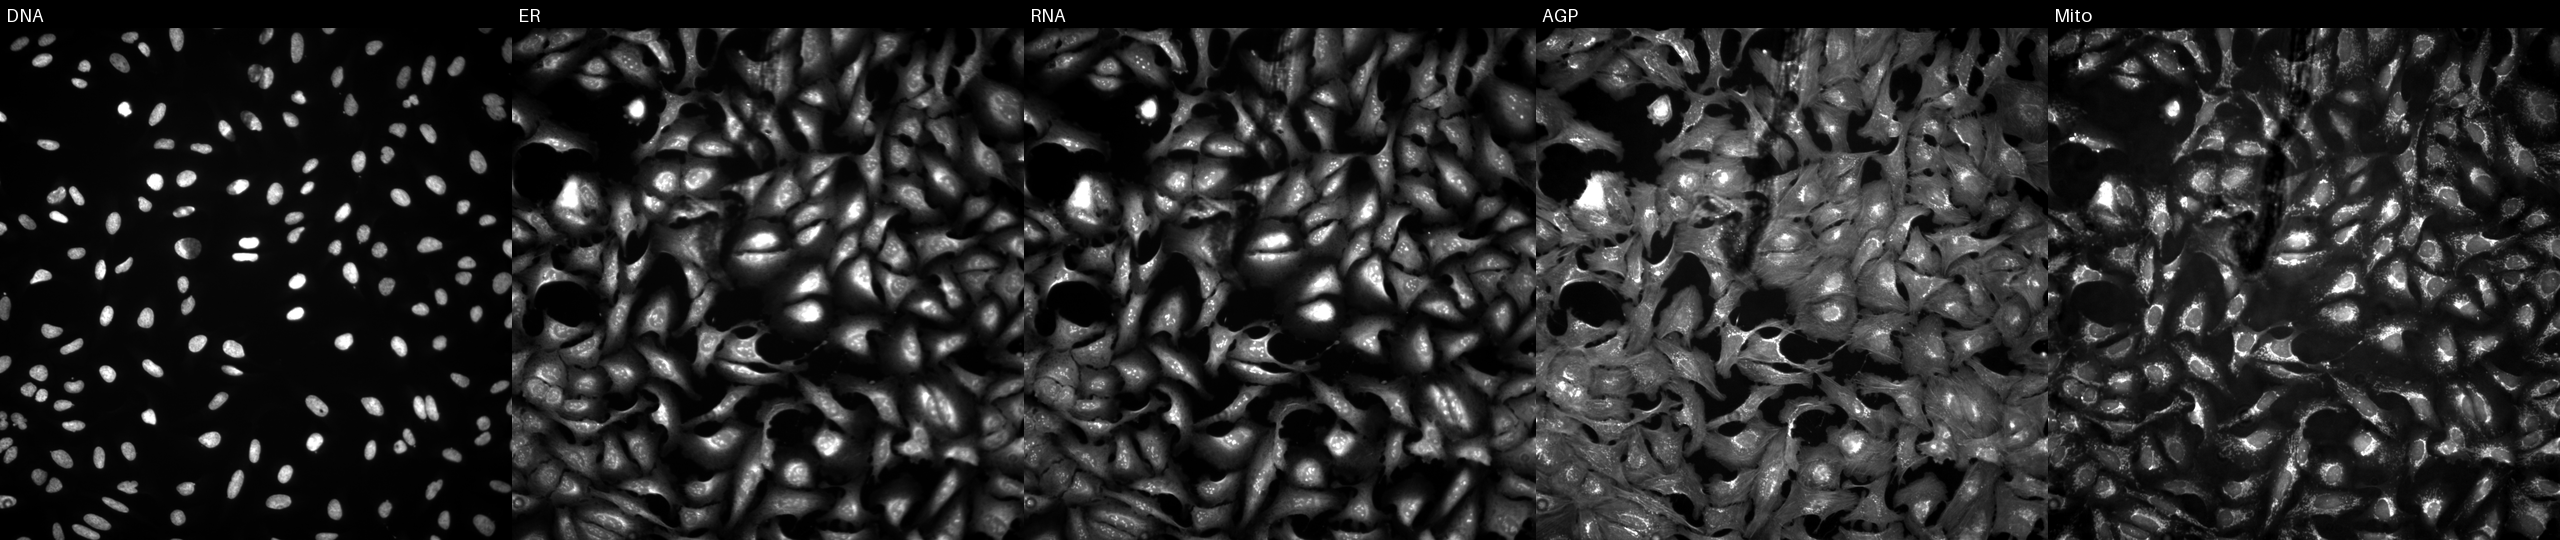
JUMP Cell Painting — ORF plate. U2OS cells overexpressing IRAK4 via ORF transduction. From left to right: Hoechst 33342, concanavalin A, SYTO 14, phalloidin and WGA, MitoTracker. Source 4, plate BR00123945, well L24.